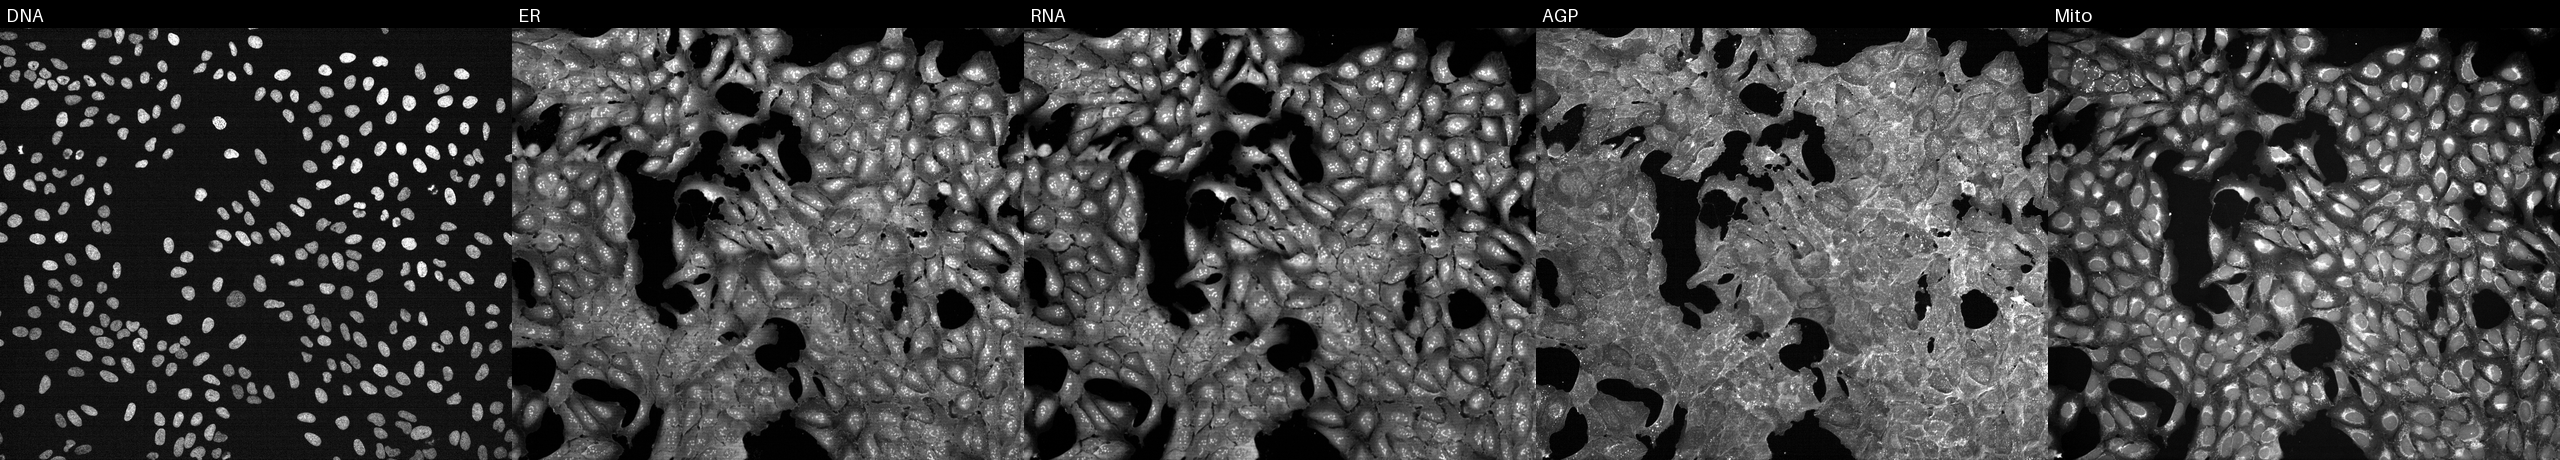
U2OS cells, Cell Painting assay, perturbed with a small-molecule compound (InChIKey YYOOFJZTRCPVFD-UHFFFAOYSA-N) [SMILES: CS(=O)(=O)Nc1ccc(-c2coc3cc(OCc4cccc(C(=O)O)c4)ccc3c2=O)cc1]. Channels (left→right): Hoechst 33342, concanavalin A, SYTO 14, phalloidin and WGA, MitoTracker. Each panel is percentile-stretched 16-bit fluorescence.